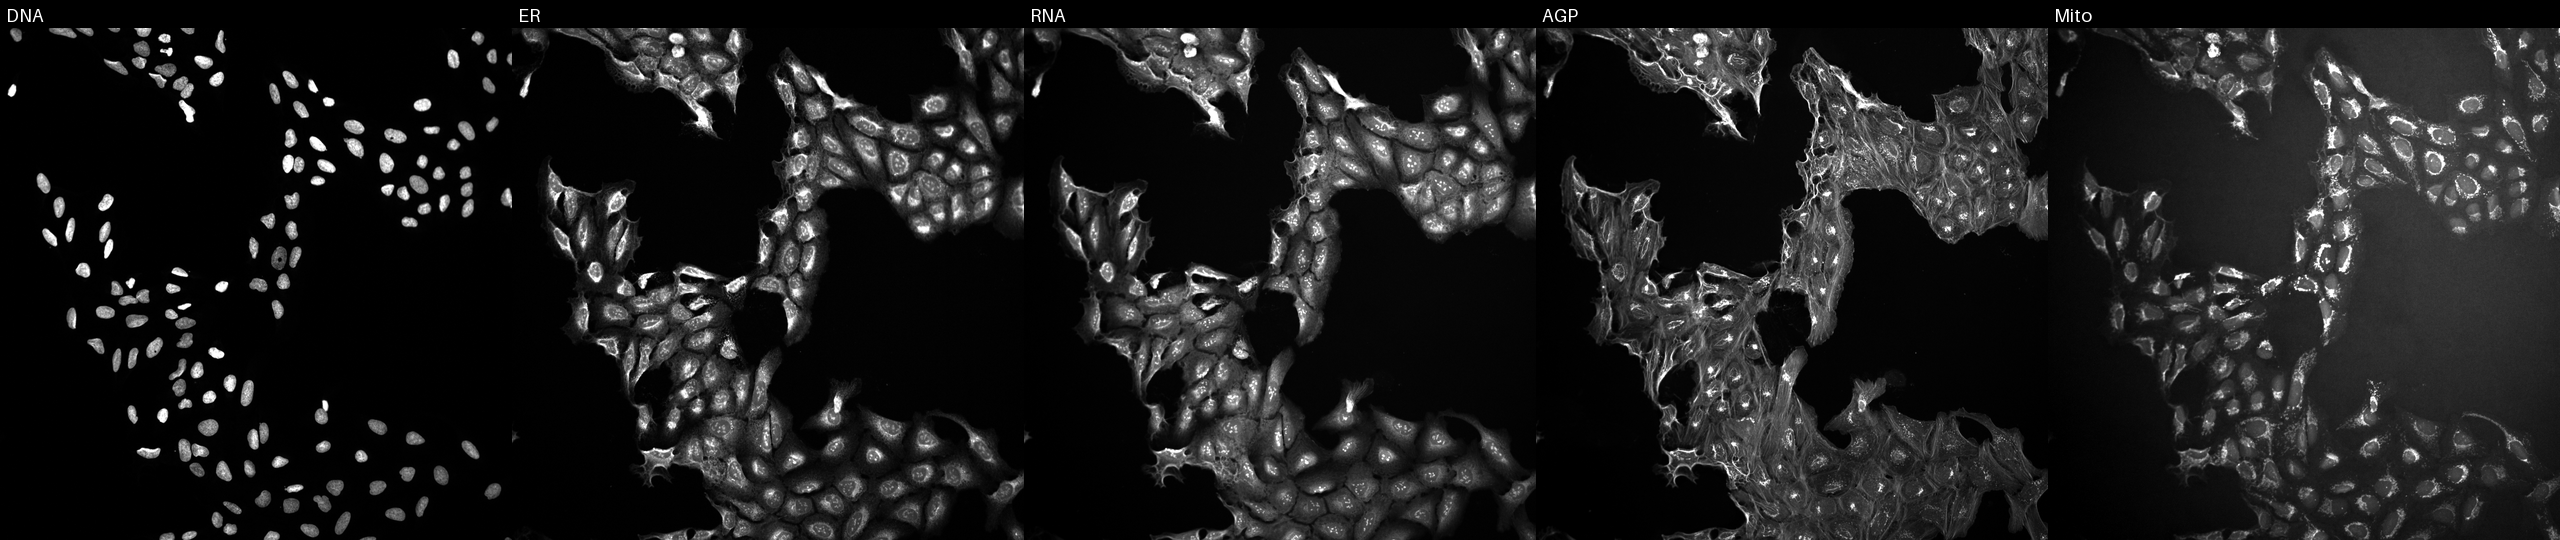
High-content fluorescence microscopy (Cell Painting). Cell line: U2OS. Perturbation: treated with DMSO vehicle only (negative control). From left to right: DNA (nuclei); ER (endoplasmic reticulum); RNA (nucleoli and cytoplasmic RNA); AGP (actin cytoskeleton, Golgi, and plasma membrane); Mito (mitochondria). Source 10, plate Dest210531-152324, well H23.